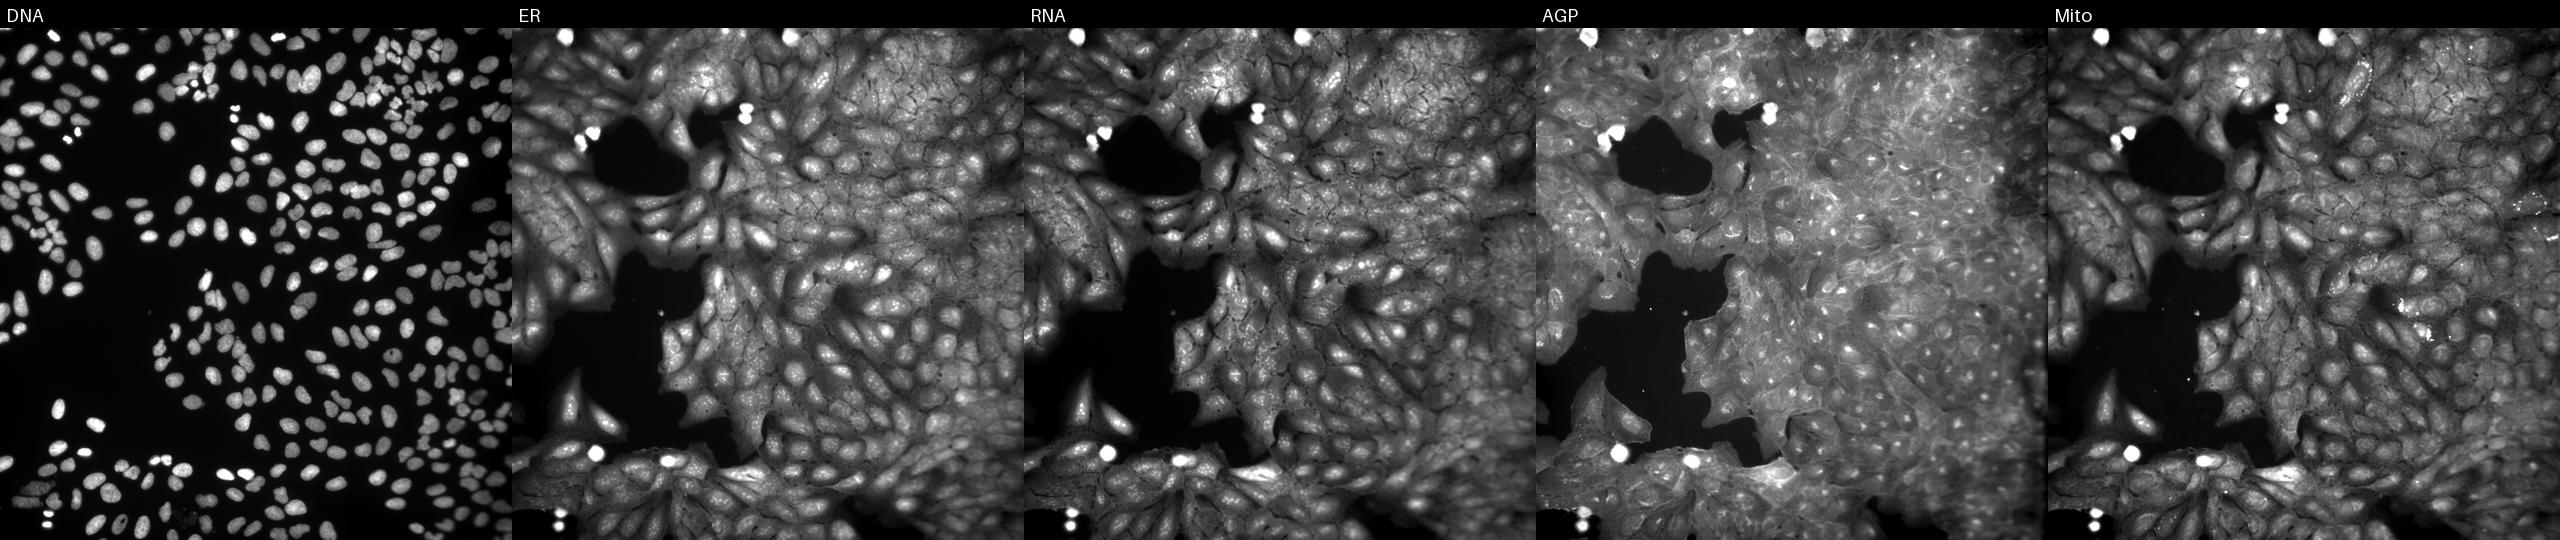
Five-channel Cell Painting image of U2OS cells treated with a small-molecule compound (InChIKey SKBYAYZENHPZOT-UHFFFAOYSA-N) (JUMP id JCP2022_083769). Channels (left→right): DNA (nuclei); ER (endoplasmic reticulum); RNA (nucleoli and cytoplasmic RNA); AGP (actin cytoskeleton, Golgi, and plasma membrane); Mito (mitochondria).